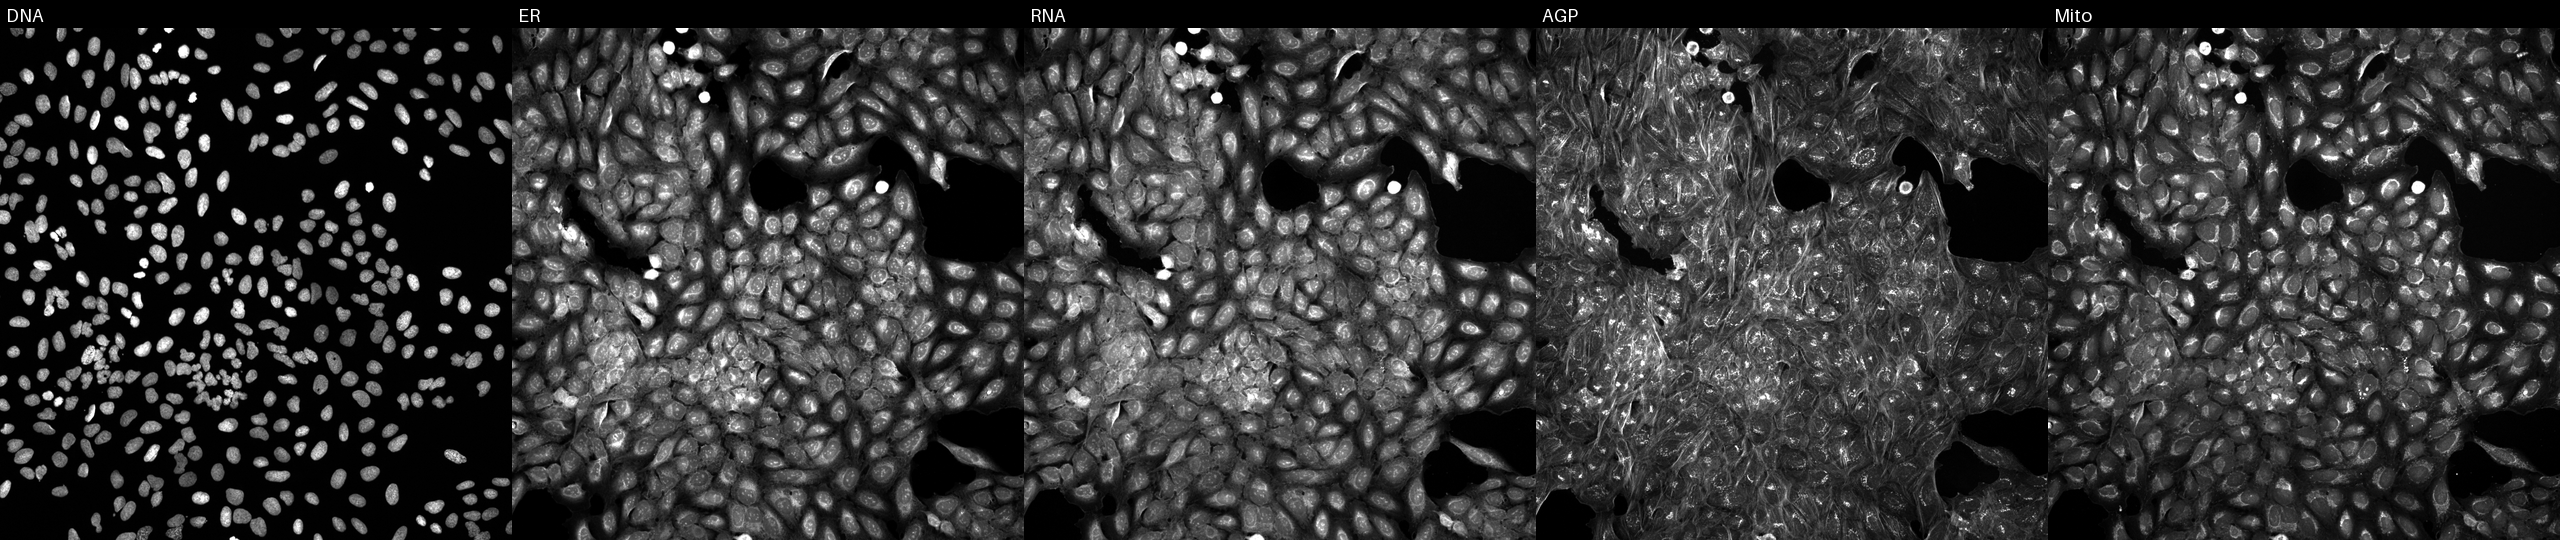
Five-channel Cell Painting image of U2OS cells perturbed with a small-molecule compound (InChIKey XFBRACPEWVYTCI-UHFFFAOYSA-N). Panels show, left to right, DNA, ER, RNA, AGP, and Mito. Source 5, plate APTJUM106, well E16.